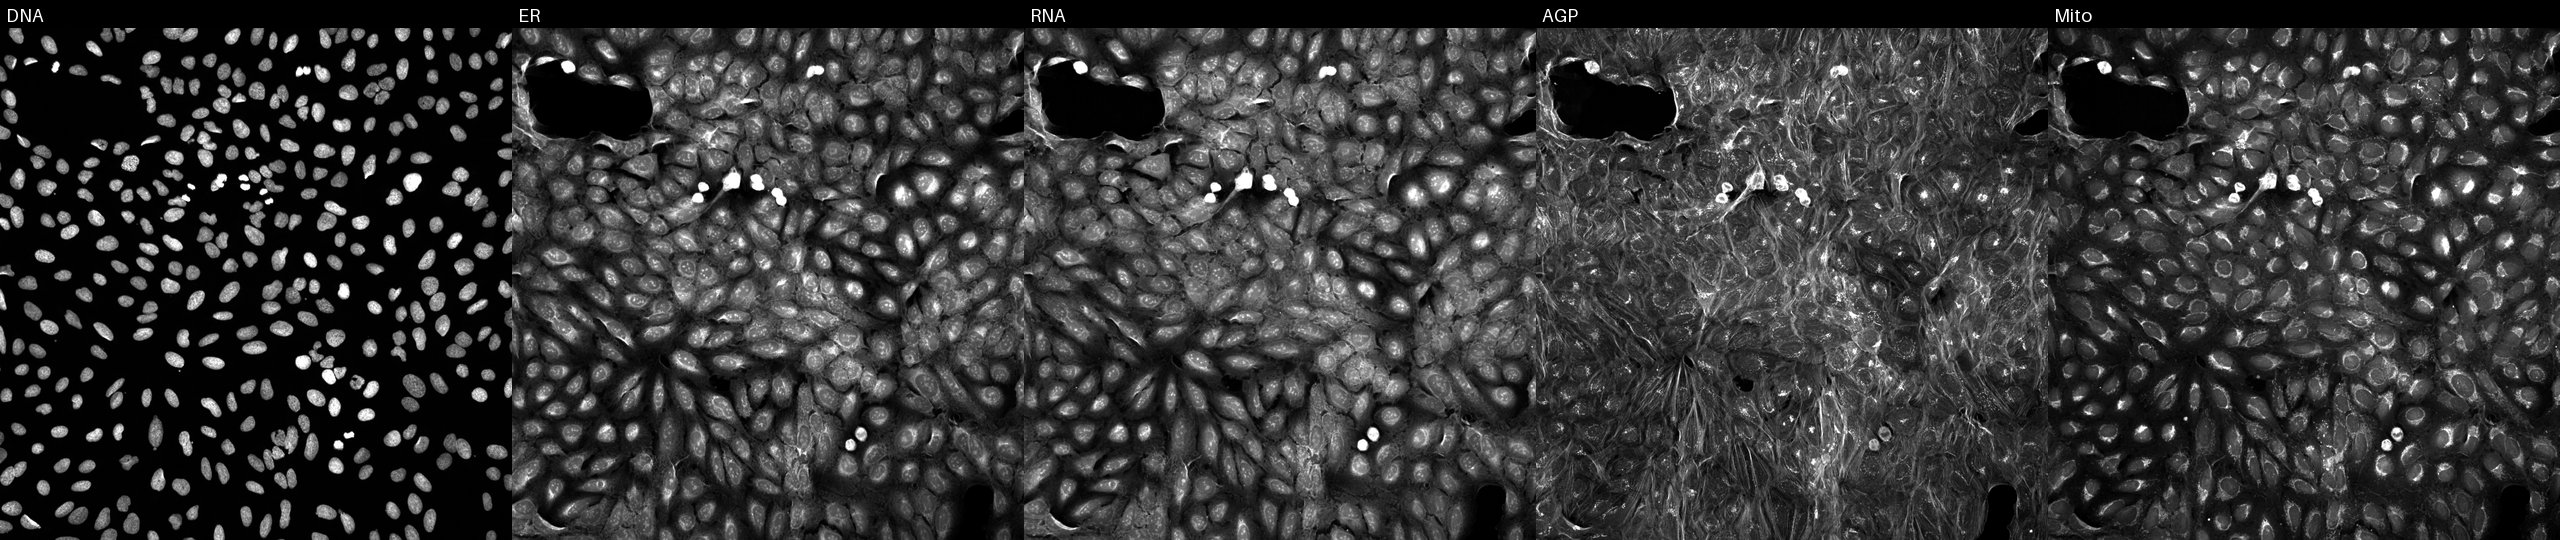
Five-channel Cell Painting image of U2OS cells treated with a small-molecule compound (InChIKey LXANPKRCLVQAOG-UHFFFAOYSA-N). Panels show, left to right, DNA, ER, RNA, AGP, and Mito.